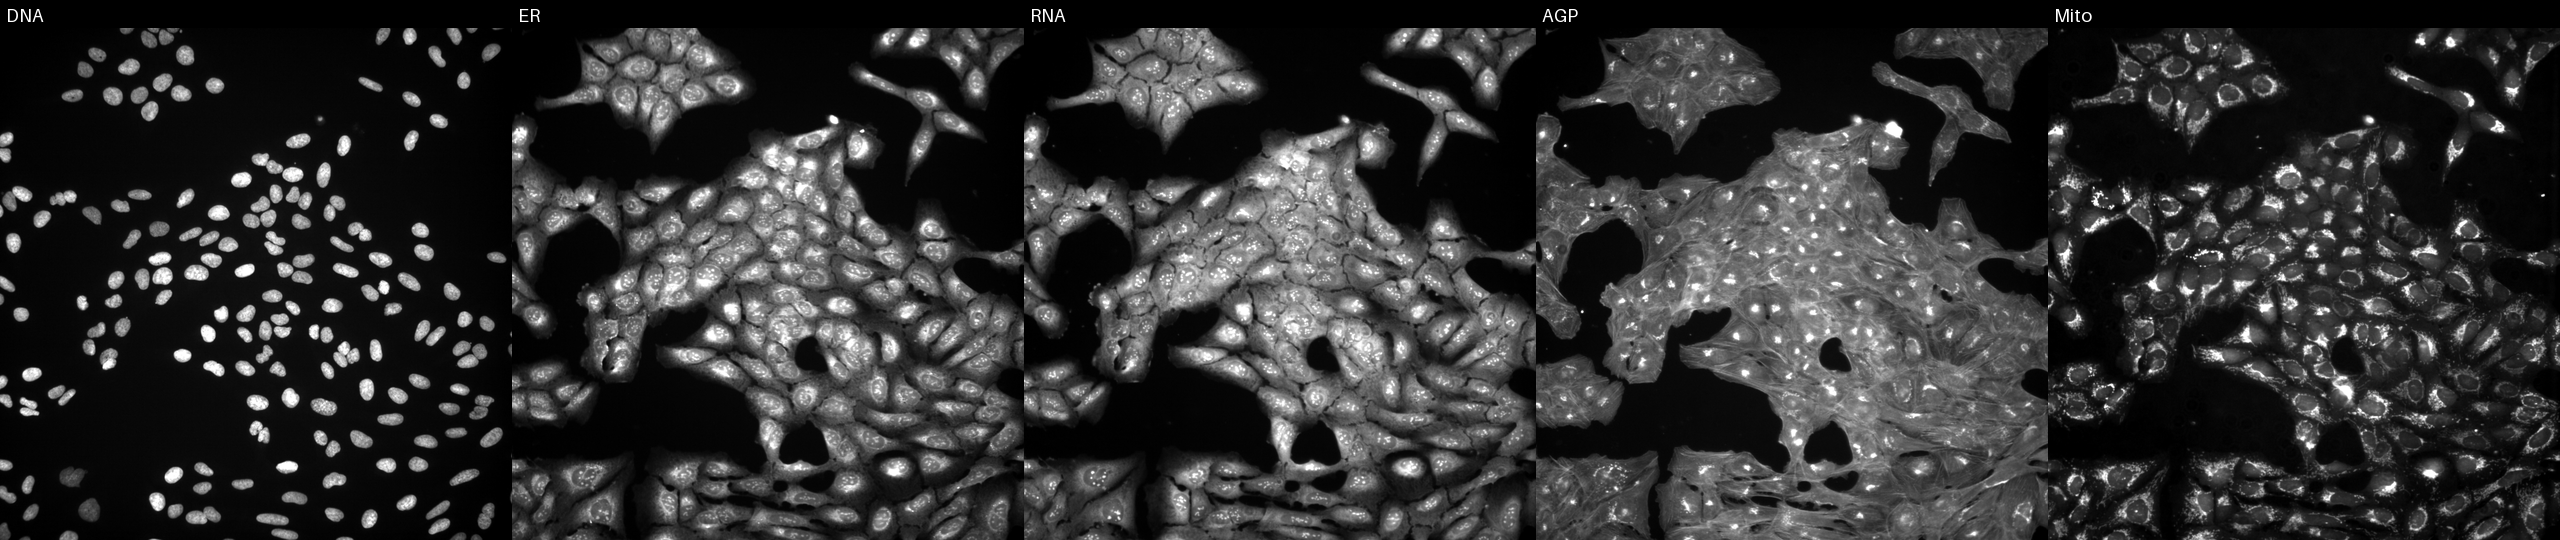
Five-channel Cell Painting image of U2OS cells treated with a small-molecule compound [SMILES: CC(OC(=O)NCC1(CC(=O)O)CCCCC1)OC(=O)C(C)C] (JUMP id JCP2022_087693). Panels show, left to right, DNA, ER, RNA, AGP, and Mito. Source 3, plate JCPQC052, well O18.